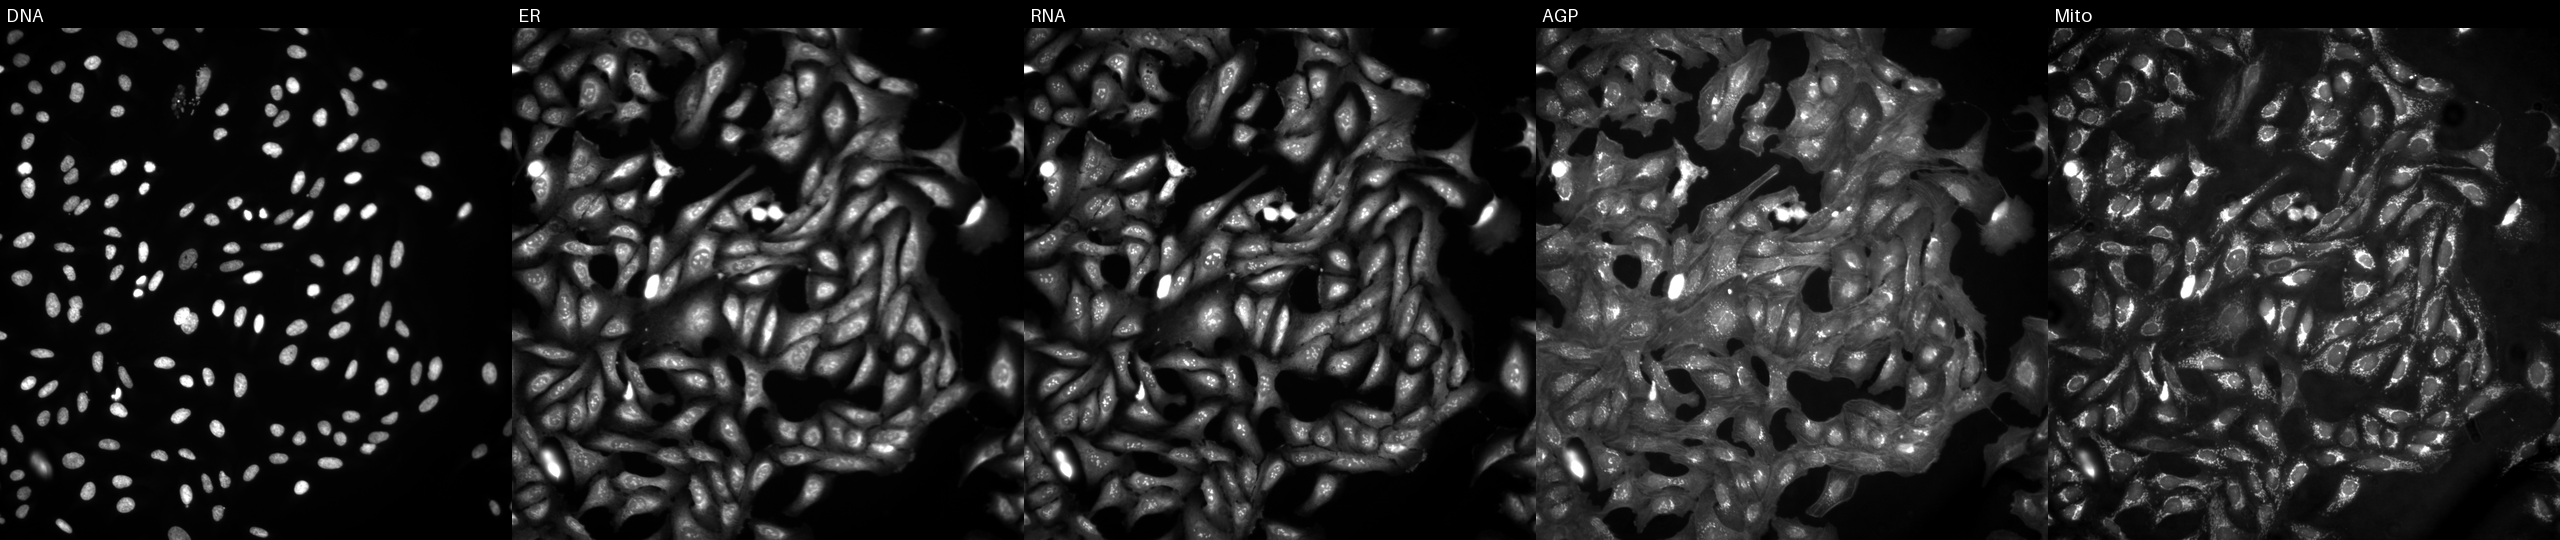
From left to right: DNA (nuclei); ER (endoplasmic reticulum); RNA (nucleoli and cytoplasmic RNA); AGP (actin cytoskeleton, Golgi, and plasma membrane); Mito (mitochondria). U2OS osteosarcoma cells in an empty control well (no perturbation). Cell Painting assay, JUMP-CP dataset.